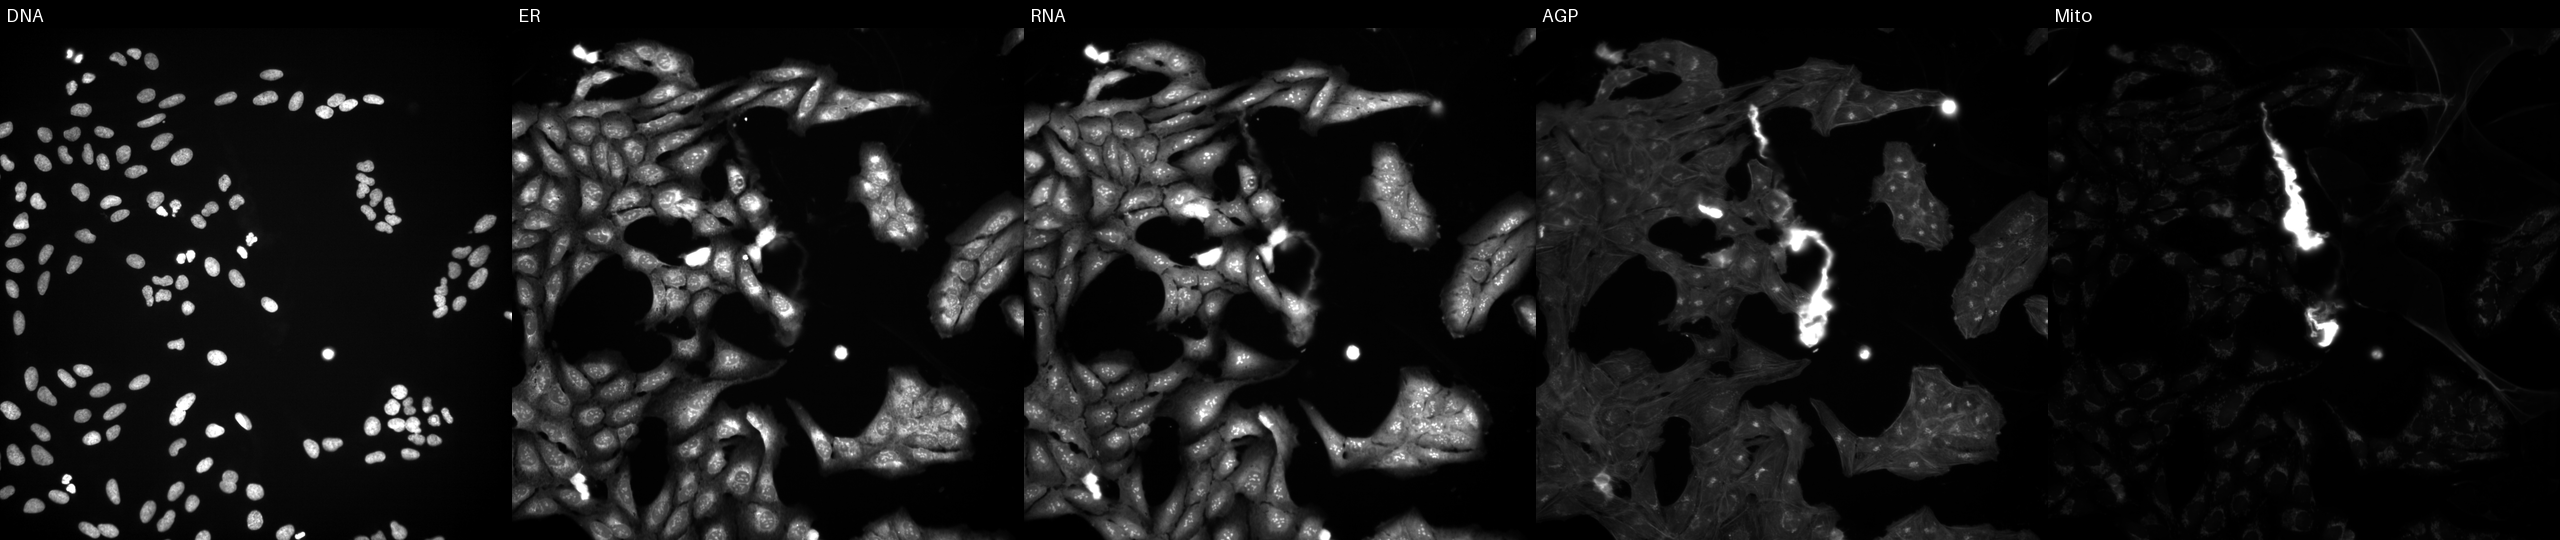
U2OS cells, Cell Painting assay, exposed to a small-molecule compound (InChIKey ROBYKNONIPZMTK-UHFFFAOYSA-N). Panels show, left to right, DNA, ER, RNA, AGP, and Mito. Each panel is percentile-stretched 16-bit fluorescence.